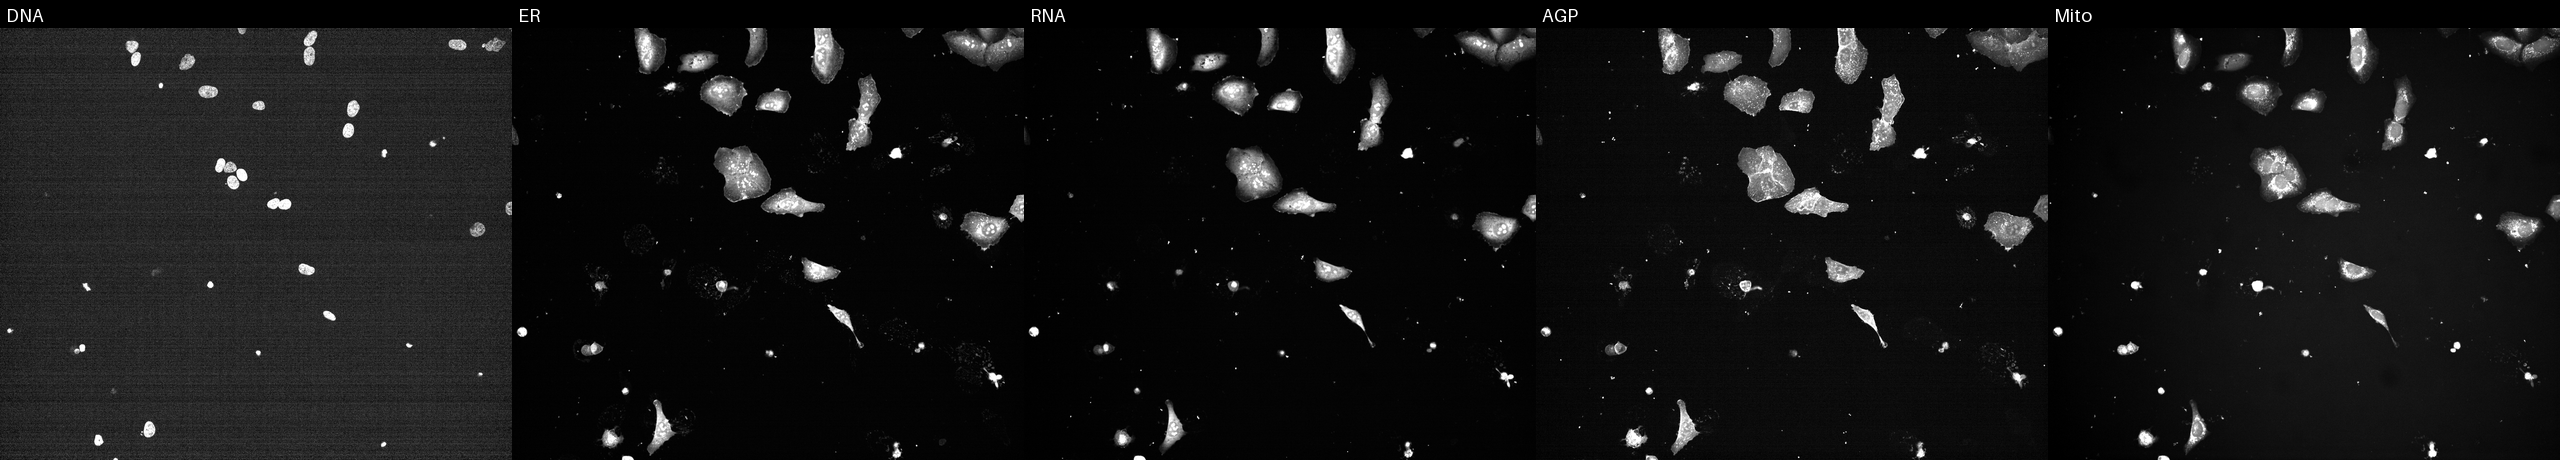
High-content fluorescence microscopy (Cell Painting). Cell line: U2OS. Perturbation: exposed to a small-molecule compound (InChIKey NQQBNZBOOHHVQP-UHFFFAOYSA-N) (JUMP id JCP2022_060734). The five panels, left to right, show Hoechst 33342, concanavalin A, SYTO 14, phalloidin and WGA, MitoTracker.